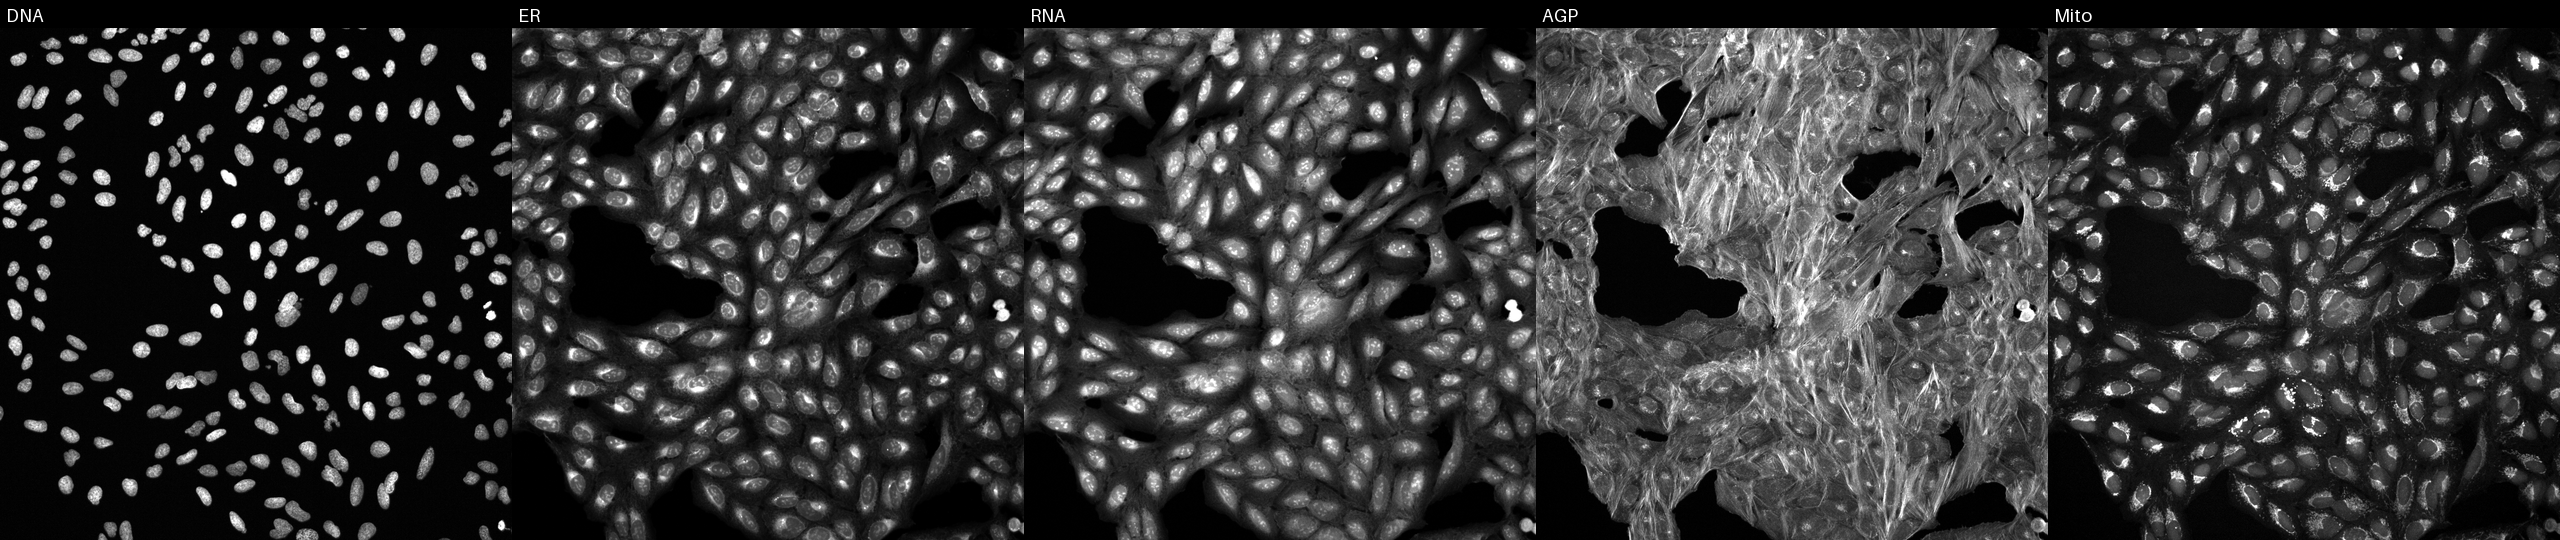
JUMP Cell Painting — TARGET2 plate. U2OS cells exposed to a small-molecule compound [SMILES: Cc1ccc(NC(=O)c2cccc(N(C)C)c2)cc1NC(=O)c1ccc(O)cc1]. Channels (left→right): Hoechst 33342, concanavalin A, SYTO 14, phalloidin and WGA, MitoTracker.